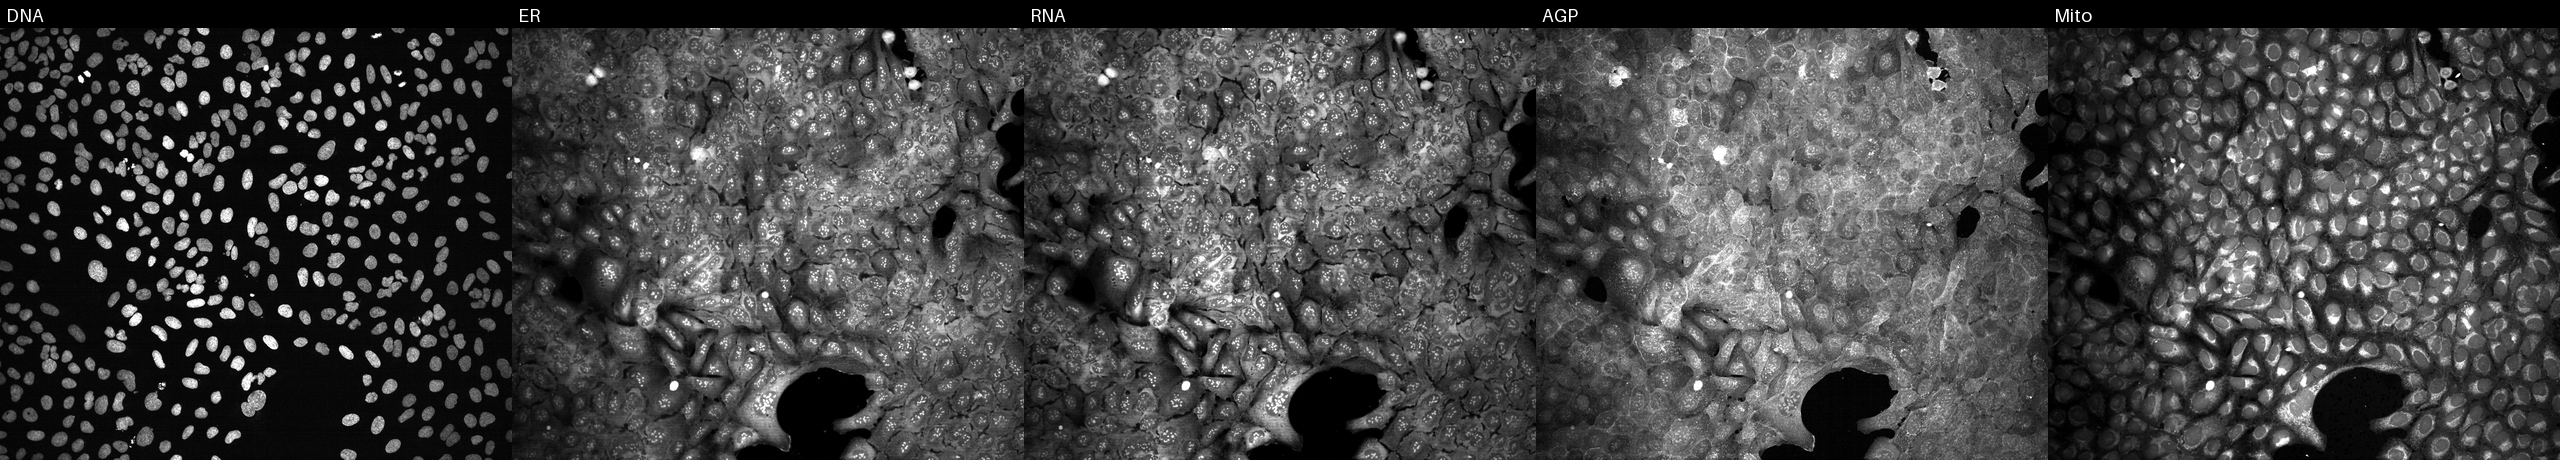
Five-channel Cell Painting image of U2OS cells treated with DMSO vehicle only (negative control). Channels (left→right): DNA, ER, RNA, AGP, and Mito.